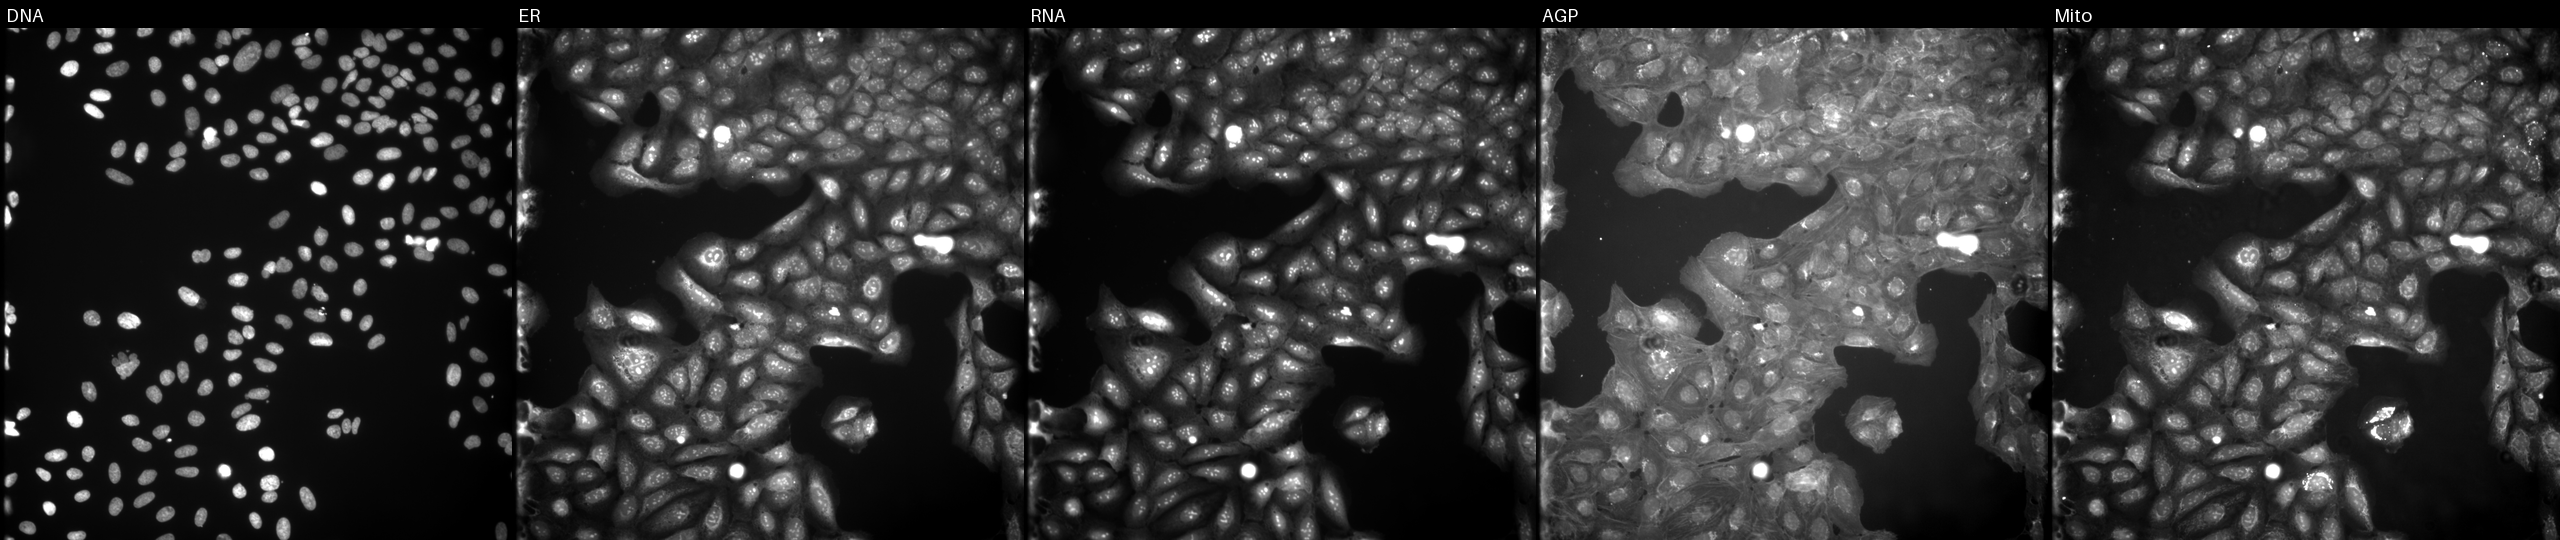
Channels (left→right): Hoechst 33342, concanavalin A, SYTO 14, phalloidin and WGA, MitoTracker. U2OS osteosarcoma cells exposed to a small-molecule compound (InChIKey ZYACVYDLWKWLOF-UHFFFAOYSA-N) [SMILES: Cc1ccc2nc3c(cc(C(N)=O)c(=N)n3CCc3ccccc3)c(=O)n2c1] (JUMP id JCP2022_116385). Cell Painting assay, JUMP-CP dataset.